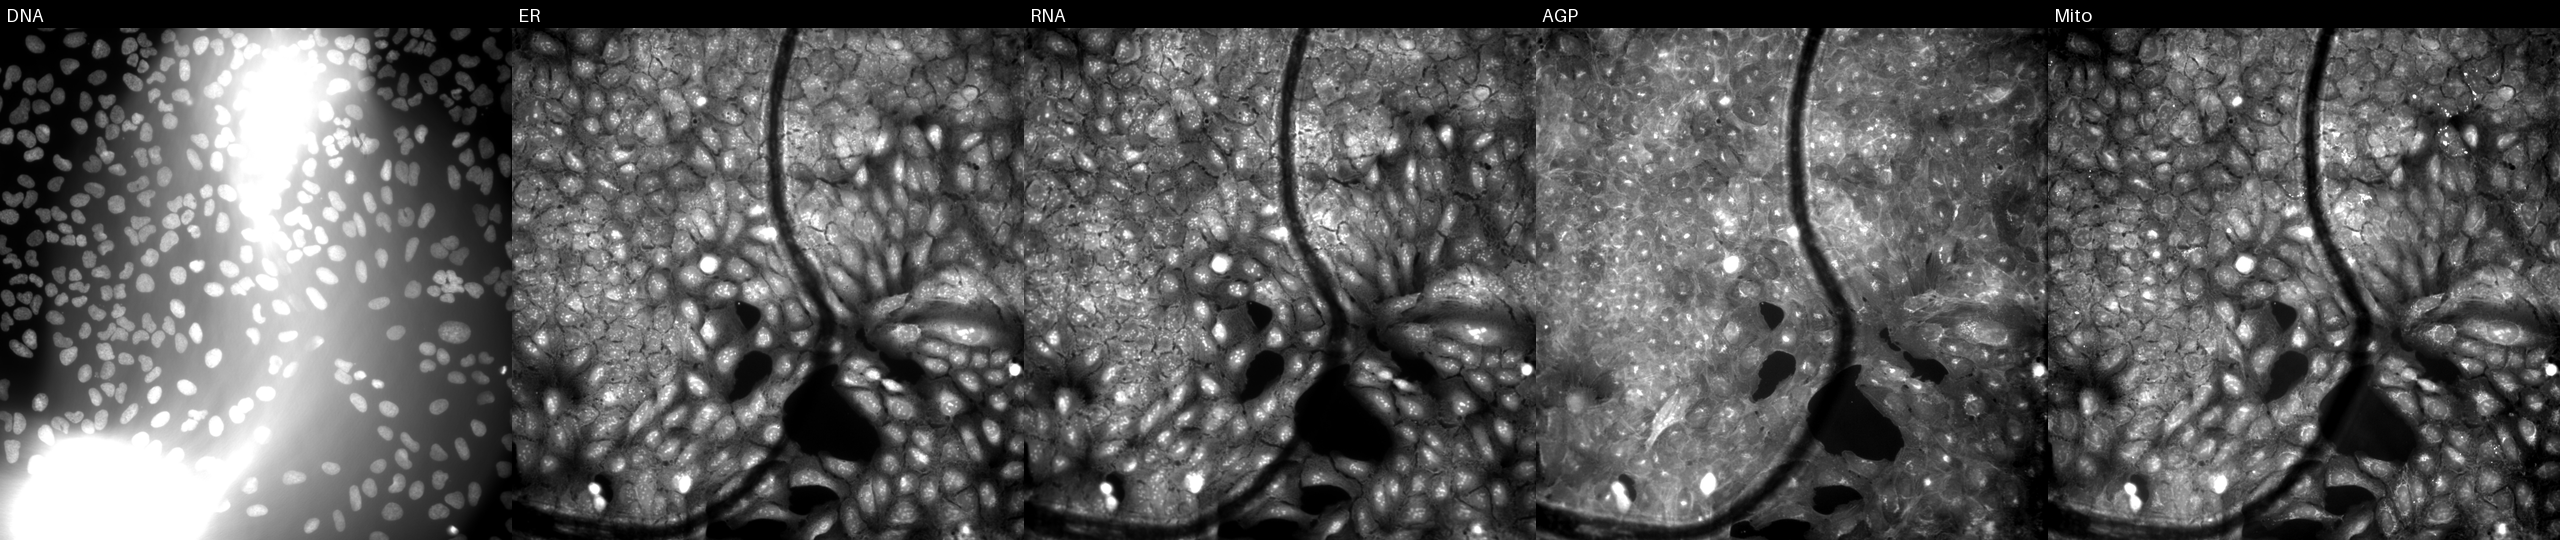
Five-channel Cell Painting image of U2OS cells exposed to DMSO alone as a negative control. Channels (left→right): Hoechst 33342, concanavalin A, SYTO 14, phalloidin and WGA, MitoTracker. Source 9, plate GR00003381, well Q26.